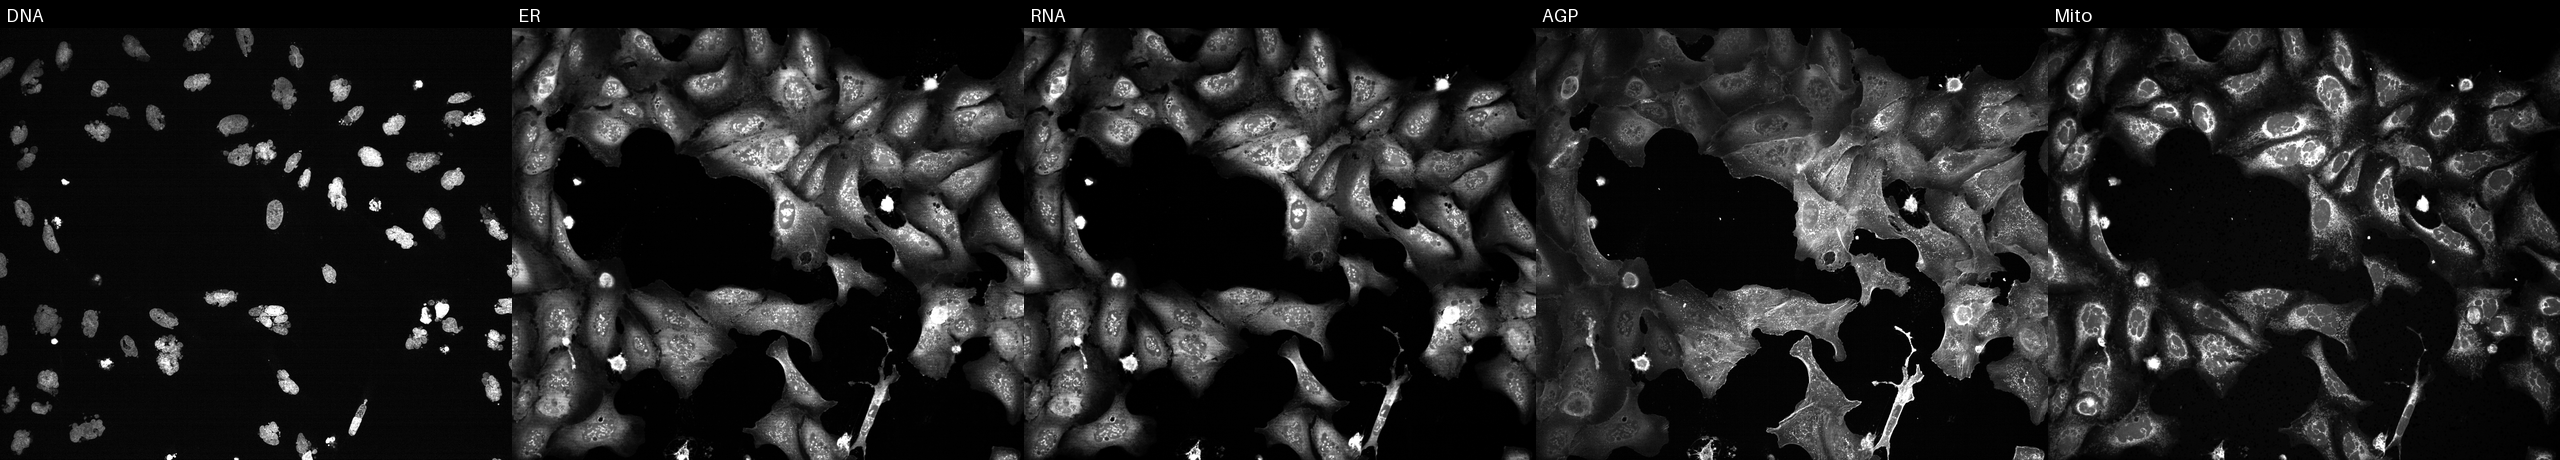
JUMP Cell Painting — CRISPR plate. U2OS cells treated with AMG900 (positive-control compound). From left to right: DNA (nuclei); ER (endoplasmic reticulum); RNA (nucleoli and cytoplasmic RNA); AGP (actin cytoskeleton, Golgi, and plasma membrane); Mito (mitochondria). Source 13, plate CP-CC9-R6-19, well F24.